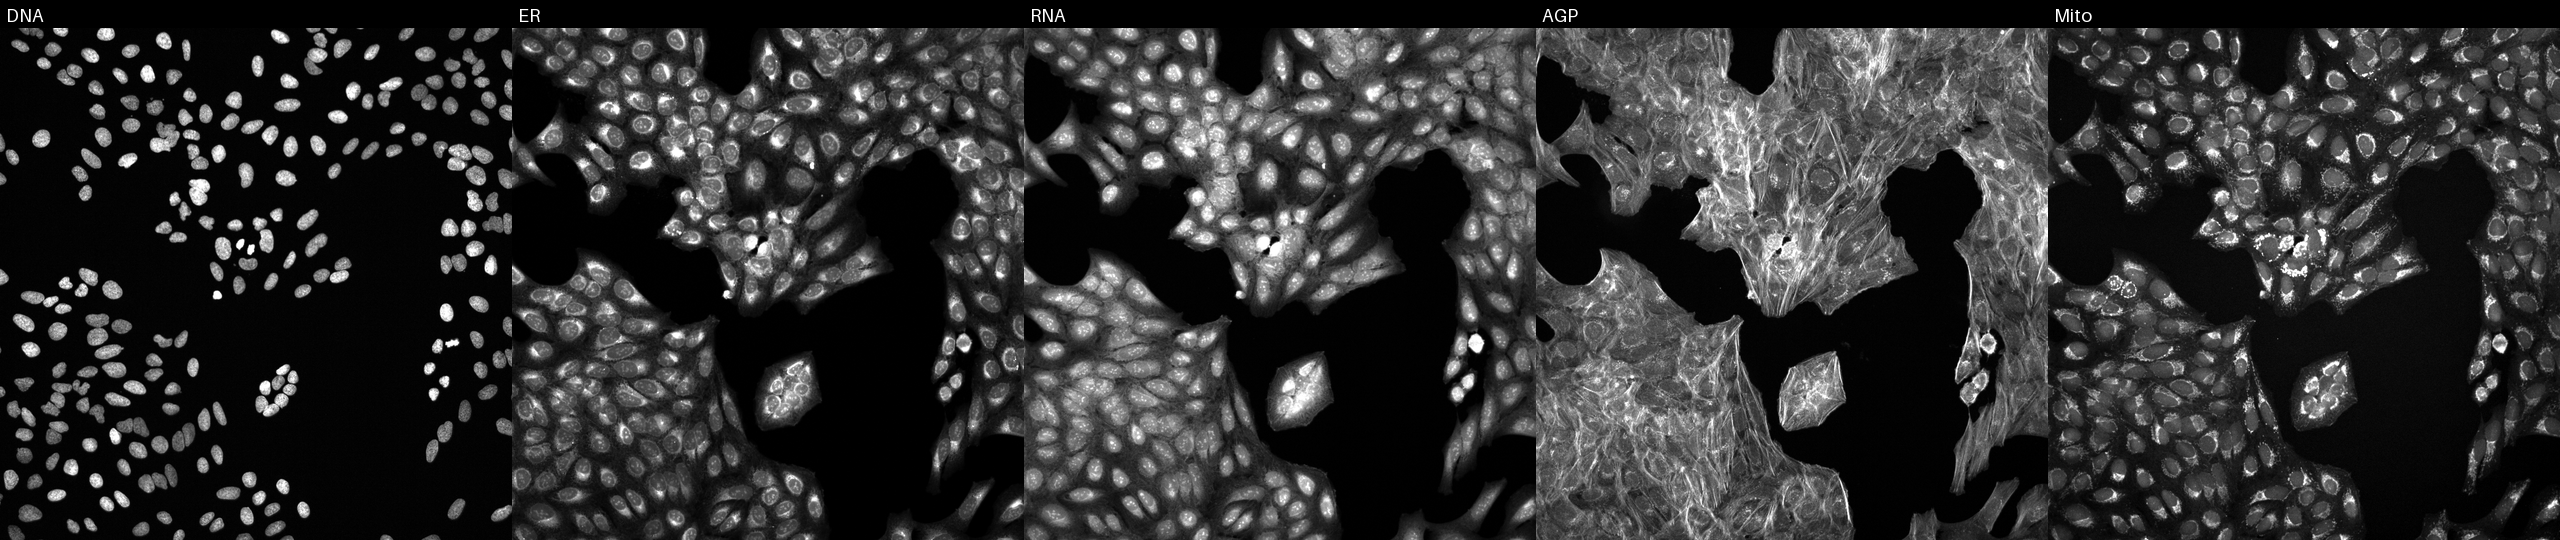
From left to right: DNA, ER, RNA, AGP, and Mito. U2OS osteosarcoma cells perturbed with a small-molecule compound (InChIKey LRRMQNGSYOUANY-UHFFFAOYSA-N) (JUMP id JCP2022_051319). Cell Painting assay, JUMP-CP dataset.